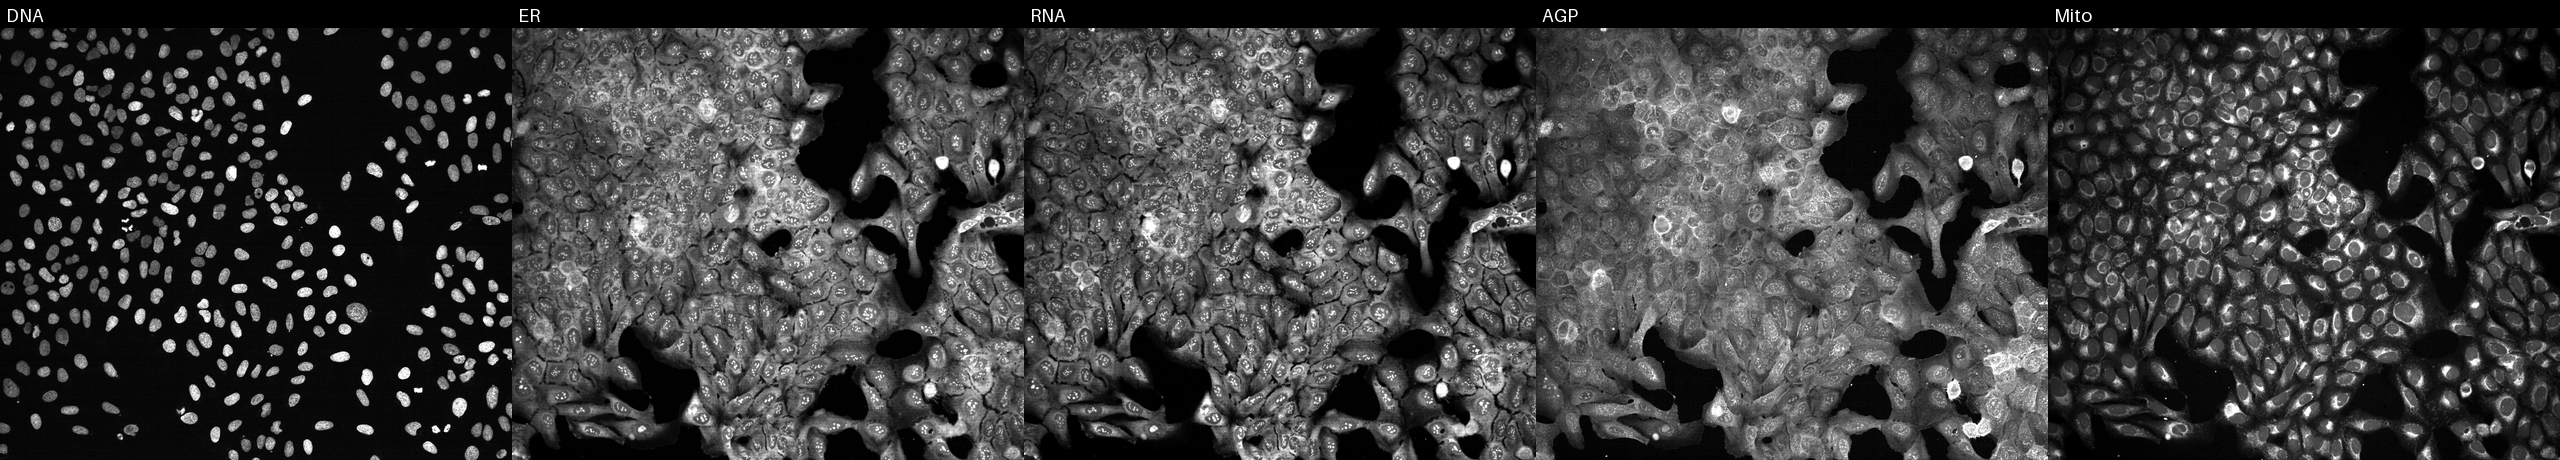
Five-channel Cell Painting image of U2OS cells following CRISPR knockout of YWHAE. Channels (left→right): DNA (nuclei); ER (endoplasmic reticulum); RNA (nucleoli and cytoplasmic RNA); AGP (actin cytoskeleton, Golgi, and plasma membrane); Mito (mitochondria).